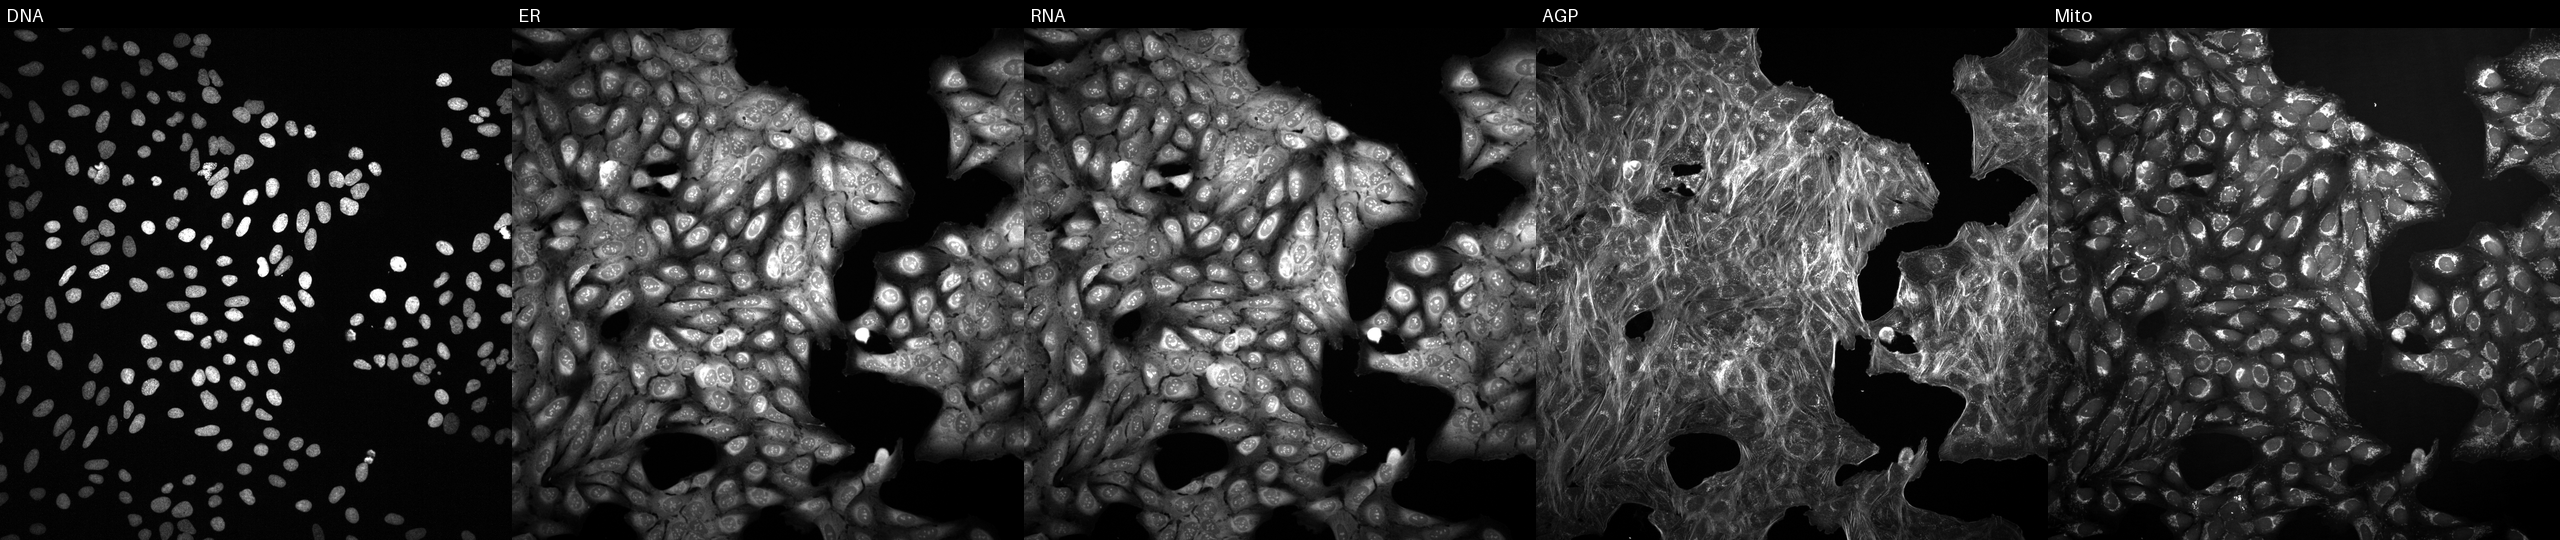
High-content fluorescence microscopy (Cell Painting). Cell line: U2OS. Perturbation: perturbed with a small-molecule compound (InChIKey REZGGXNDEMKIQB-UHFFFAOYSA-N). The five panels, left to right, show Hoechst 33342, concanavalin A, SYTO 14, phalloidin and WGA, MitoTracker. Source 2, plate 1053597936, well O17.